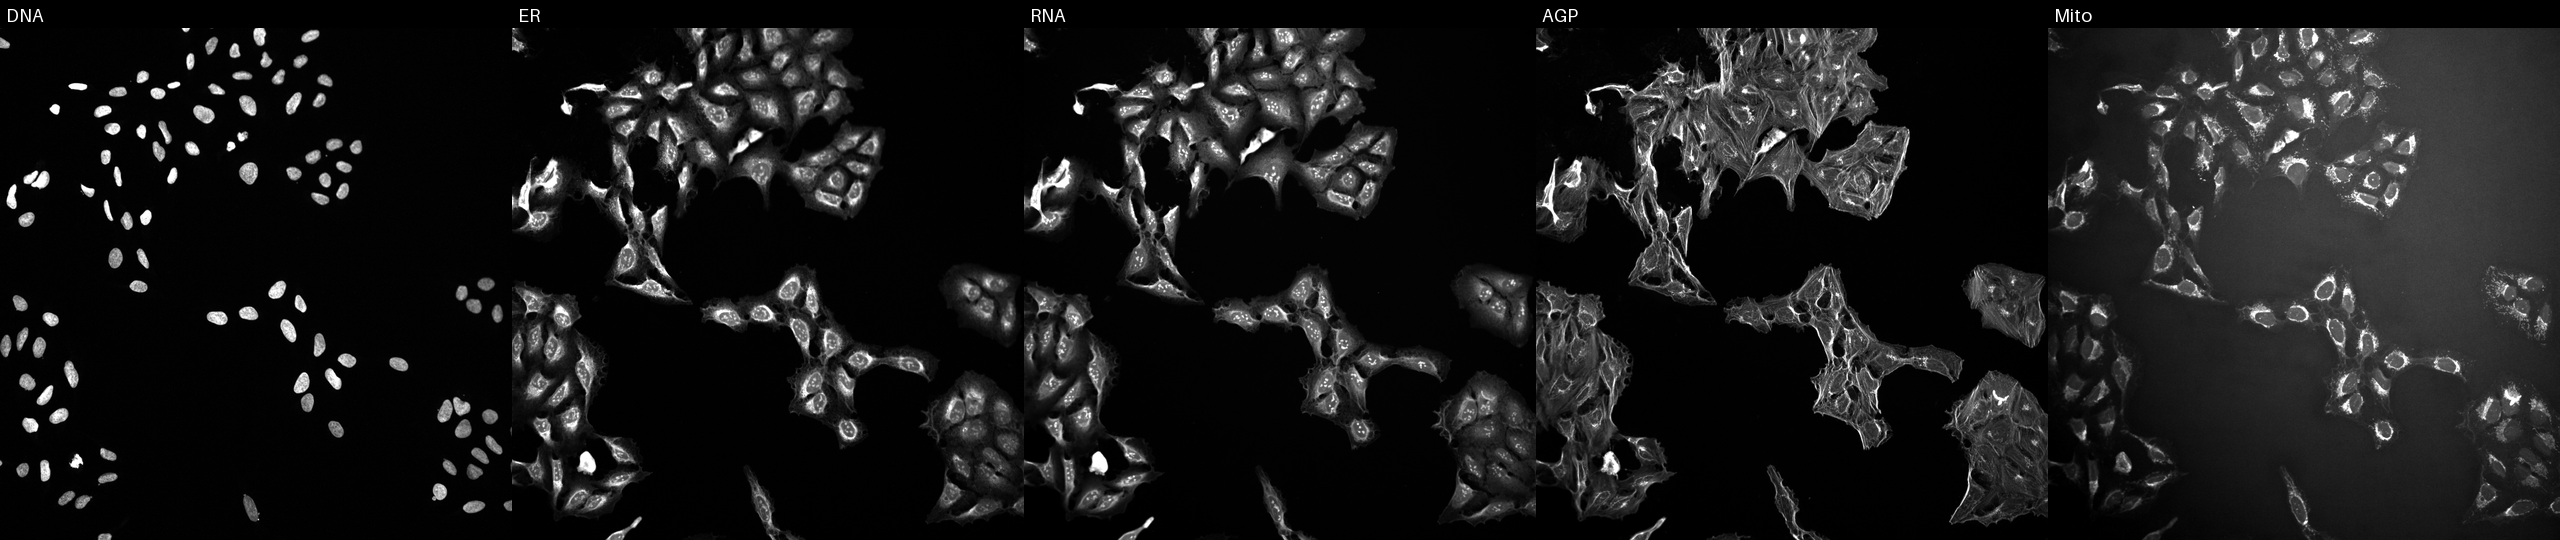
High-content fluorescence microscopy (Cell Painting). Cell line: U2OS. Perturbation: exposed to DMSO alone as a negative control. Channels (left→right): Hoechst 33342, concanavalin A, SYTO 14, phalloidin and WGA, MitoTracker.